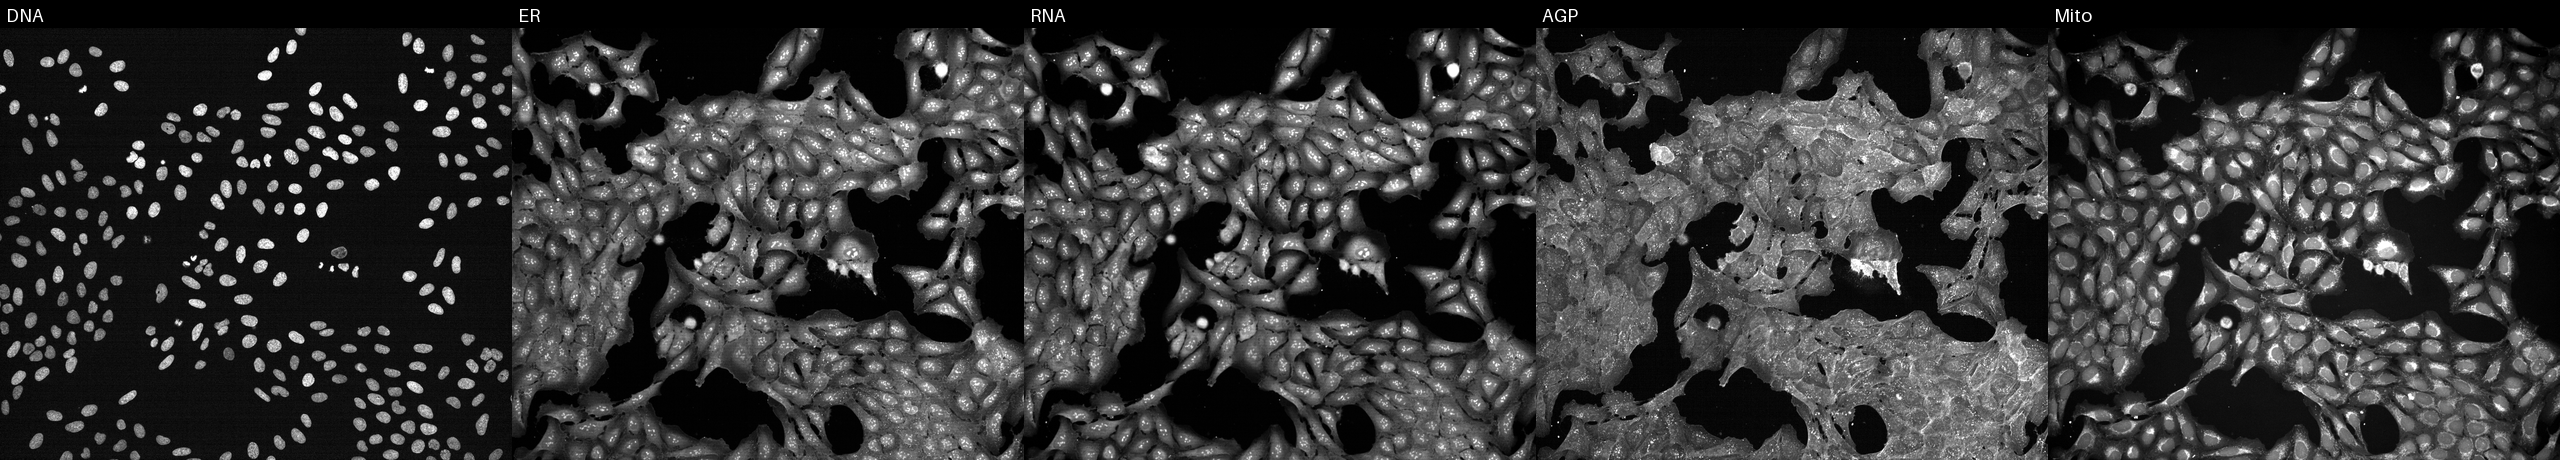
This image strip shows the five Cell Painting channels for a single field of U2OS cells perturbed with a small-molecule compound (JUMP id JCP2022_051043). Channels (left→right): Hoechst 33342, concanavalin A, SYTO 14, phalloidin and WGA, MitoTracker.